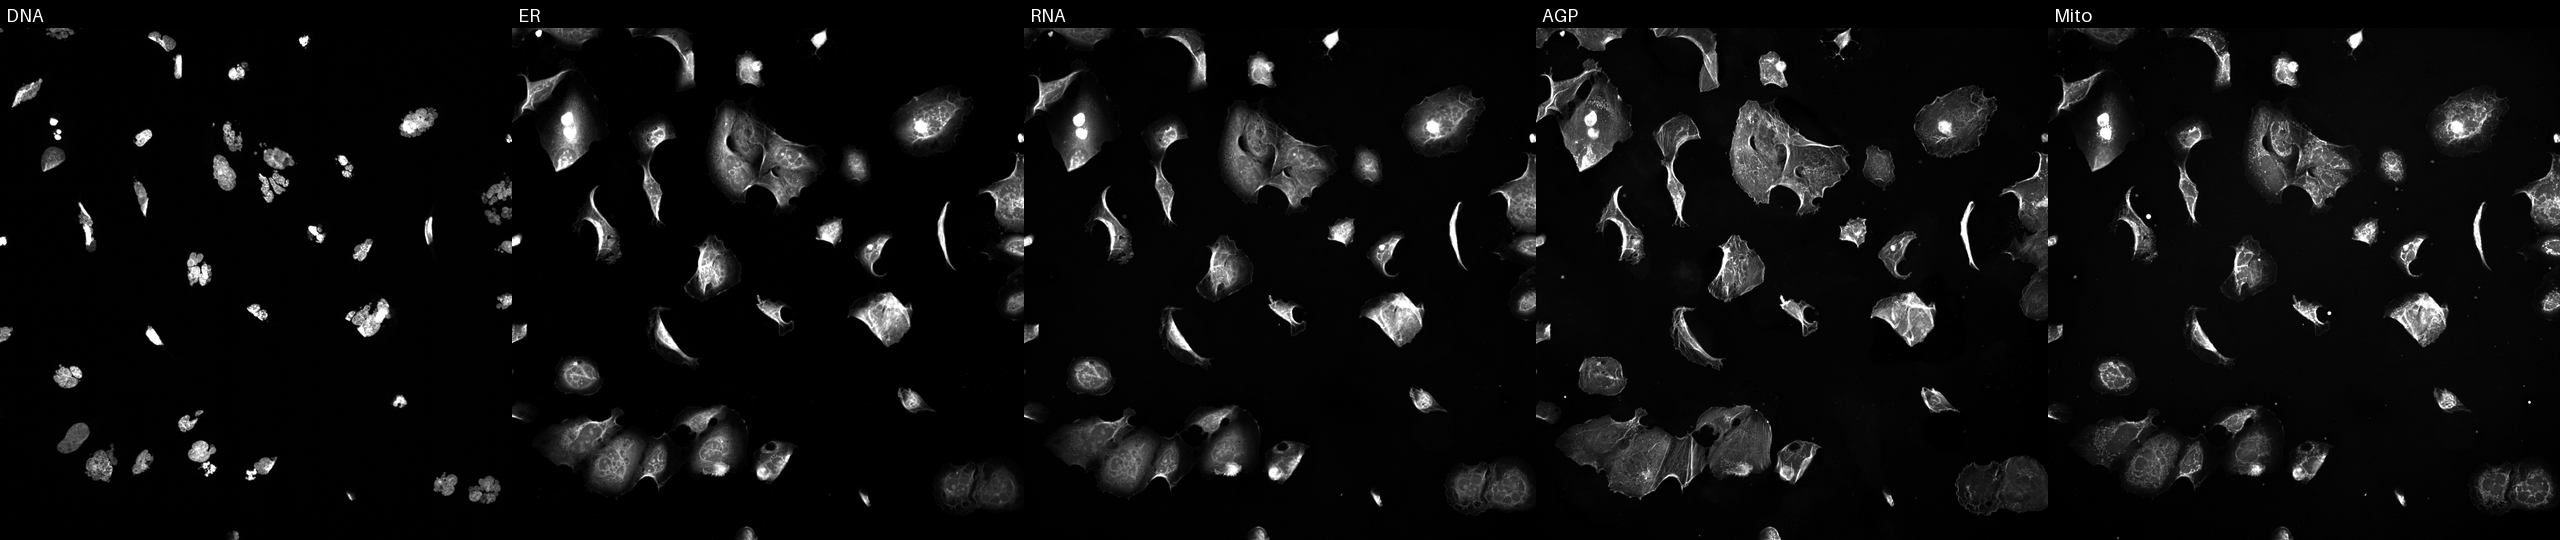
Five-channel Cell Painting image of U2OS cells exposed to a small-molecule compound (InChIKey FABUFPQFXZVHFB-UHFFFAOYSA-N) (JUMP id JCP2022_019314). Panels show, left to right, DNA, ER, RNA, AGP, and Mito.